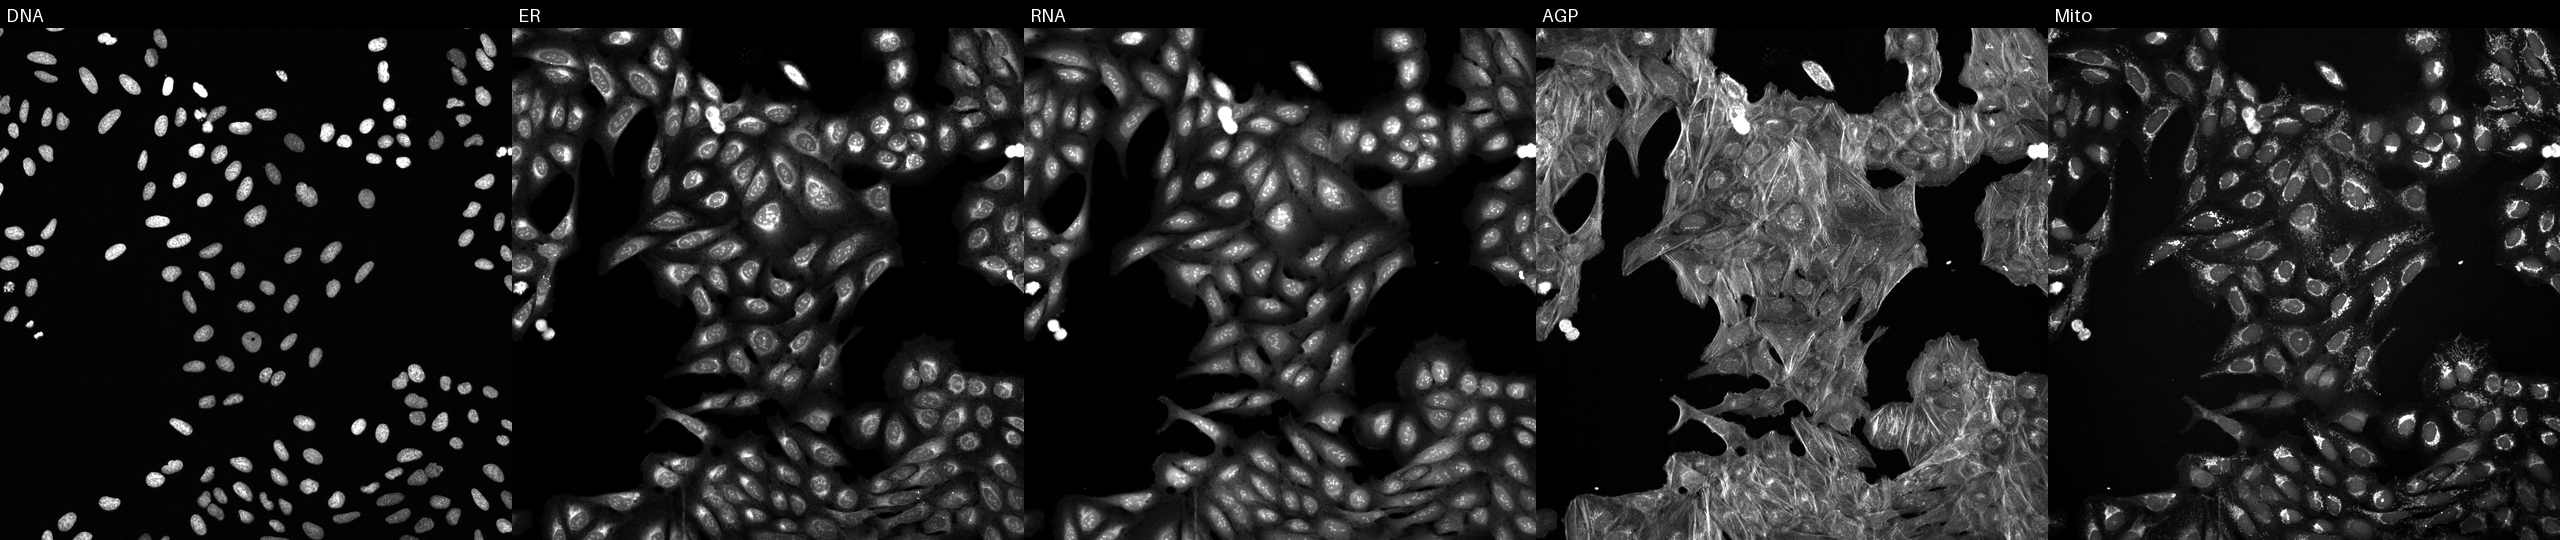
U2OS cells, Cell Painting assay, exposed to DMSO alone as a negative control. From left to right: Hoechst 33342, concanavalin A, SYTO 14, phalloidin and WGA, MitoTracker. Each panel is percentile-stretched 16-bit fluorescence. Source 6, plate 110000293082, well C02.